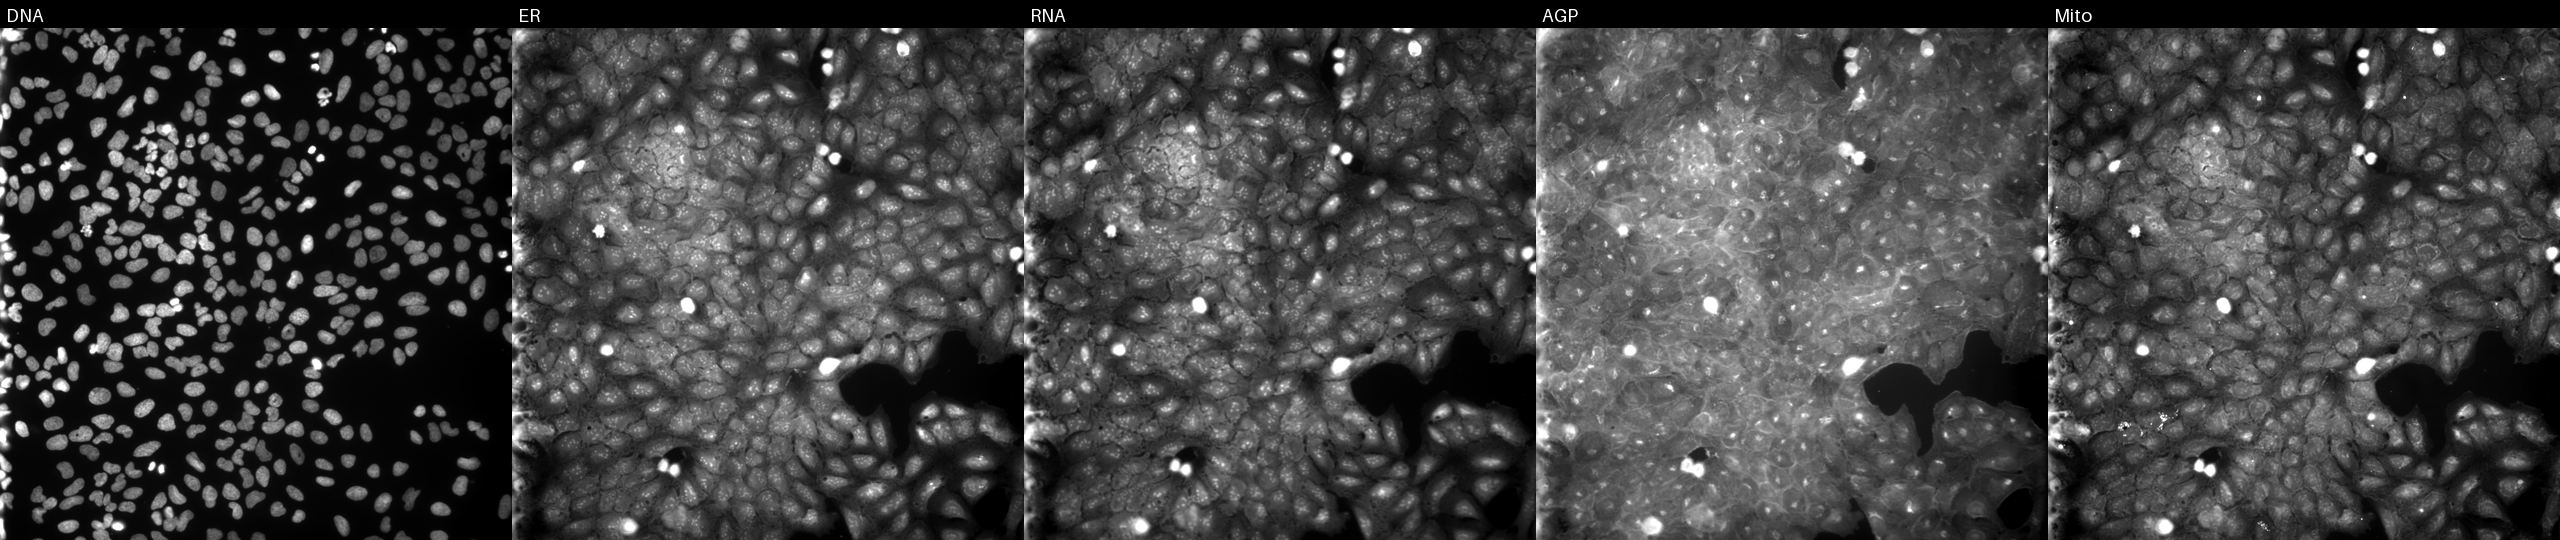
Five-channel Cell Painting image of U2OS cells treated with a small-molecule compound (InChIKey CUFNCAFZRKZKTC-UHFFFAOYSA-N) (JUMP id JCP2022_013434). Panels show, left to right, Hoechst 33342, concanavalin A, SYTO 14, phalloidin and WGA, MitoTracker.